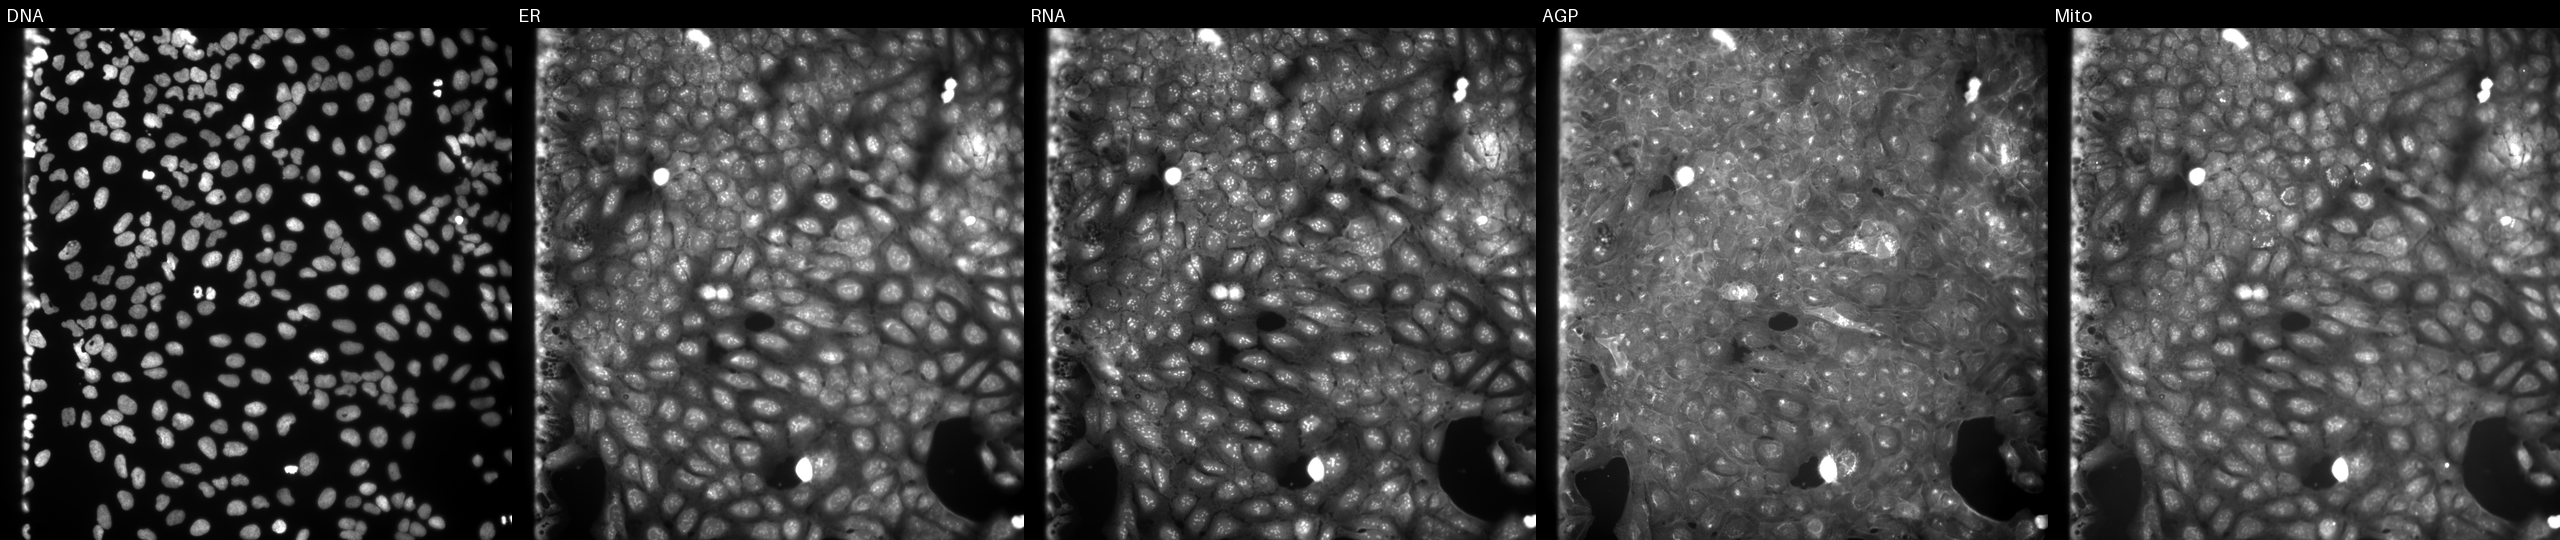
Five-channel Cell Painting image of U2OS cells perturbed with a small-molecule compound (InChIKey LZMBRXAGLJQHMD-UHFFFAOYSA-N). The five panels, left to right, show Hoechst 33342, concanavalin A, SYTO 14, phalloidin and WGA, MitoTracker.